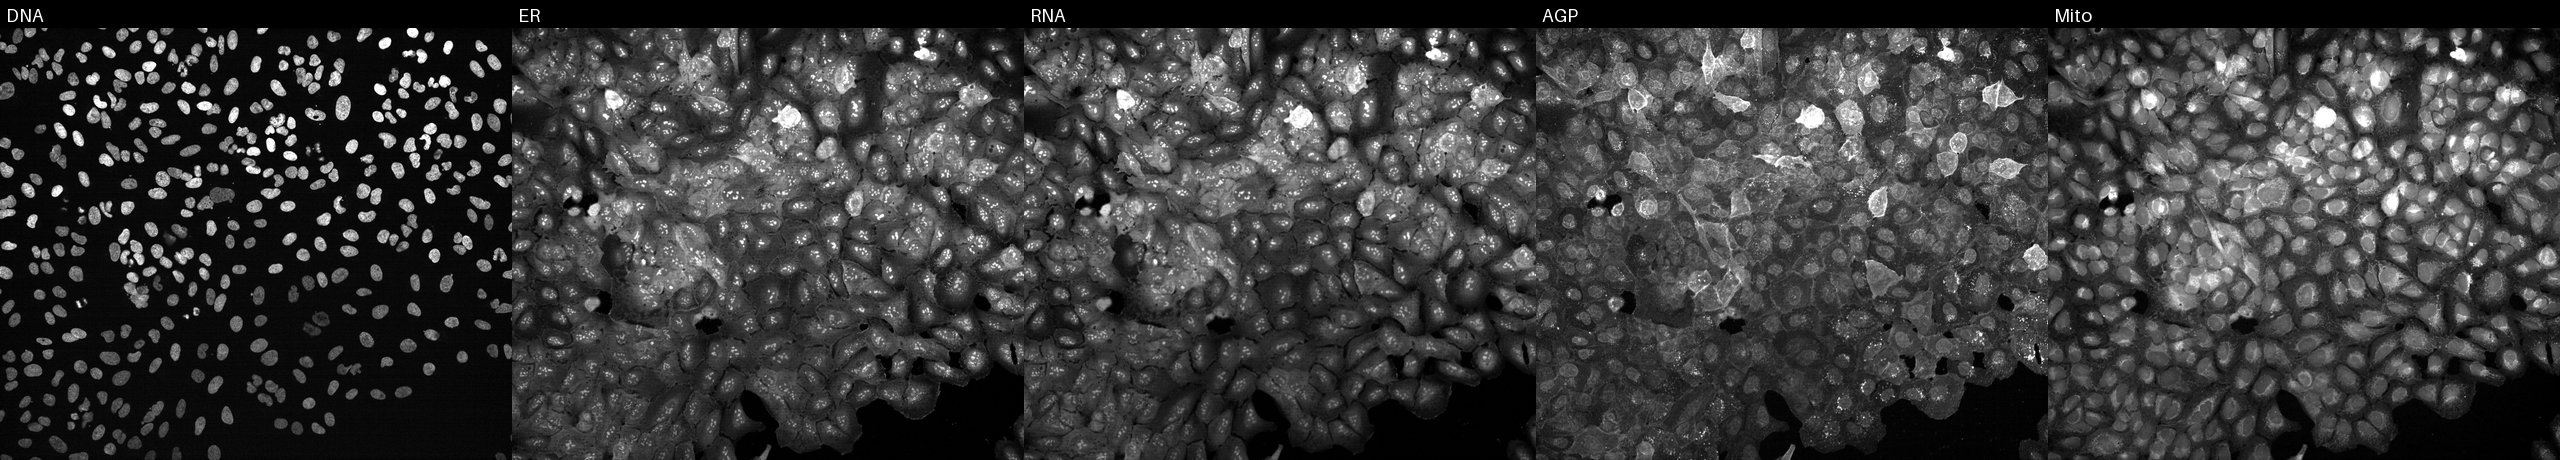
JUMP Cell Painting — CRISPR plate. U2OS cells CRISPR-edited to disrupt NLRP2 (JUMP id JCP2022_804606). The five panels, left to right, show Hoechst 33342, concanavalin A, SYTO 14, phalloidin and WGA, MitoTracker. Source 13, plate CP-CC9-R1-01, well P14.